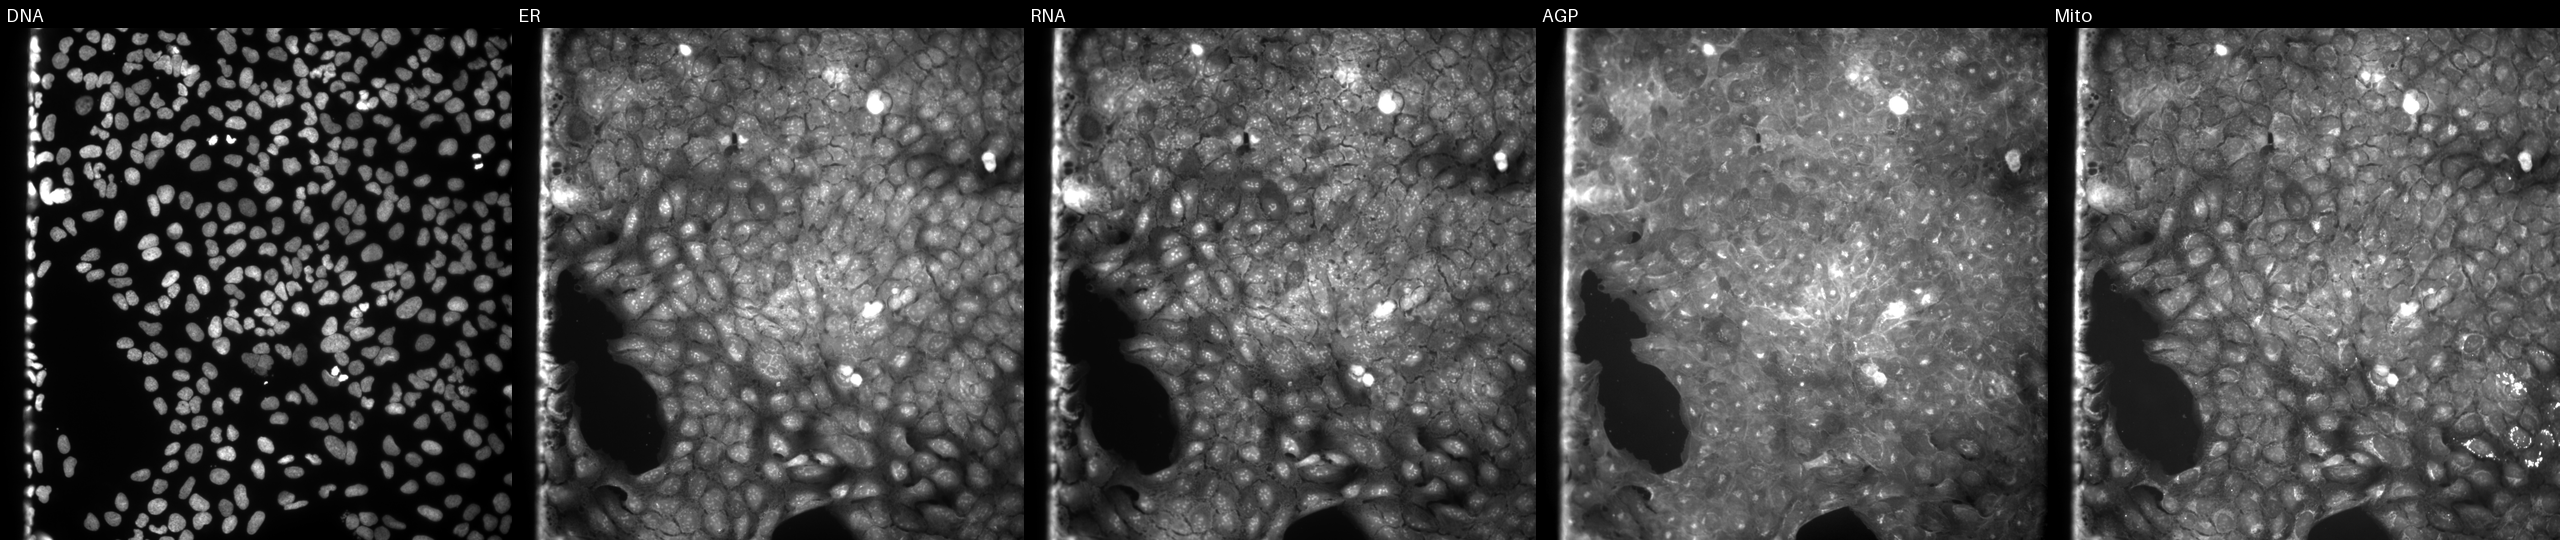
High-content fluorescence microscopy (Cell Painting). Cell line: U2OS. Perturbation: exposed to a small-molecule compound (InChIKey GECYRADSXYZERF-UHFFFAOYSA-N) (JUMP id JCP2022_024879). From left to right: DNA (nuclei); ER (endoplasmic reticulum); RNA (nucleoli and cytoplasmic RNA); AGP (actin cytoskeleton, Golgi, and plasma membrane); Mito (mitochondria). Source 9, plate GR00003382, well I07.